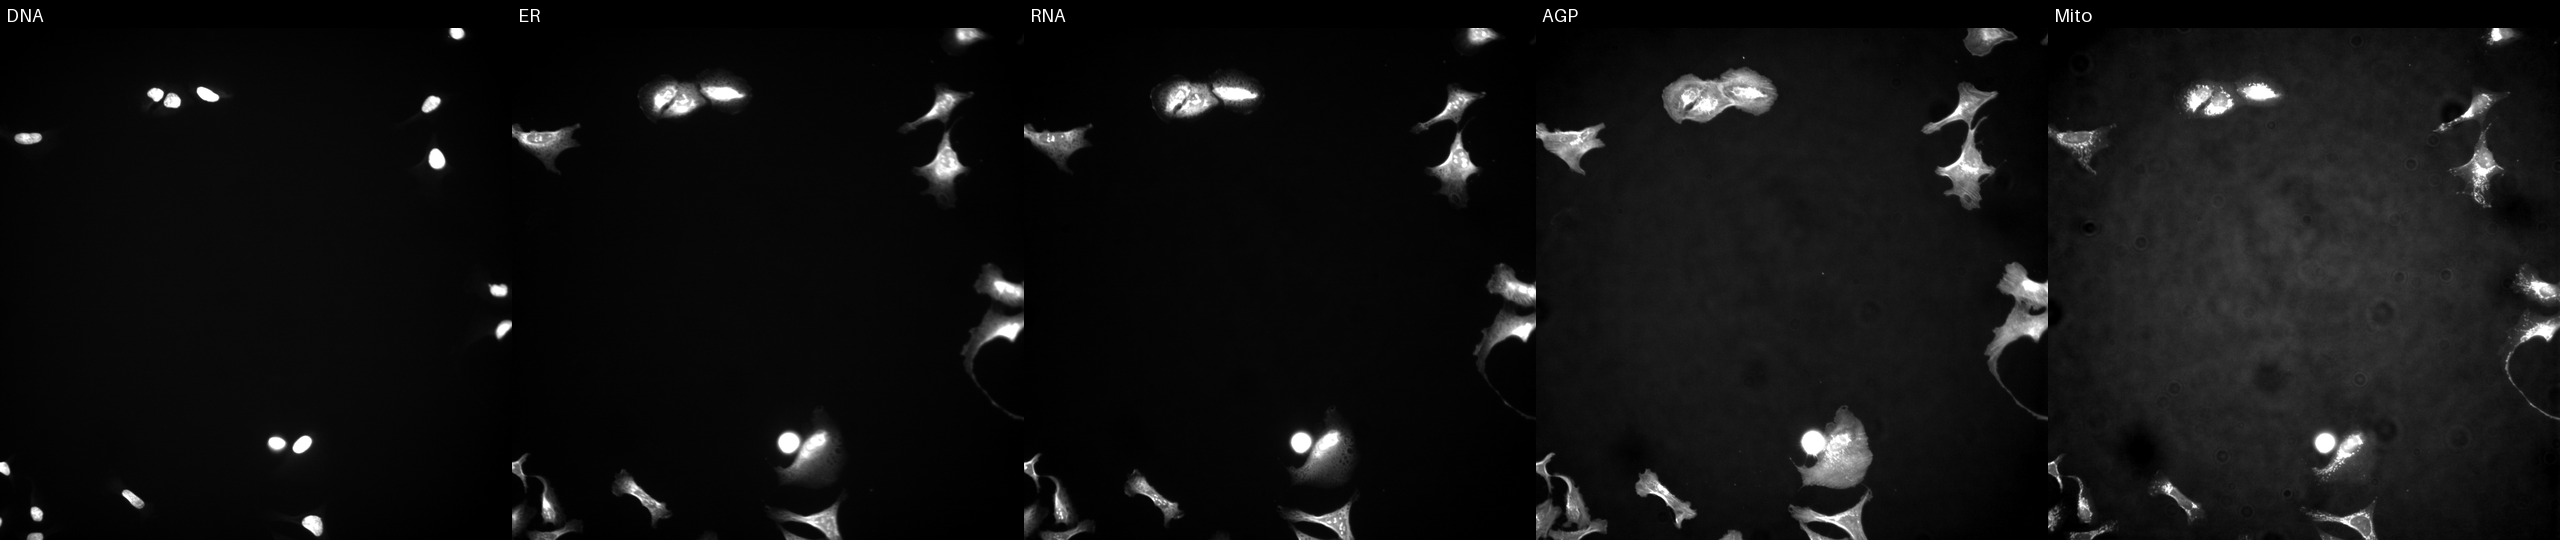
Channels (left→right): Hoechst 33342, concanavalin A, SYTO 14, phalloidin and WGA, MitoTracker. U2OS osteosarcoma cells with TMED6 overexpressed (ORF) (JUMP id JCP2022_908979). Cell Painting assay, JUMP-CP dataset. Source 4, plate BR00124784, well M21.